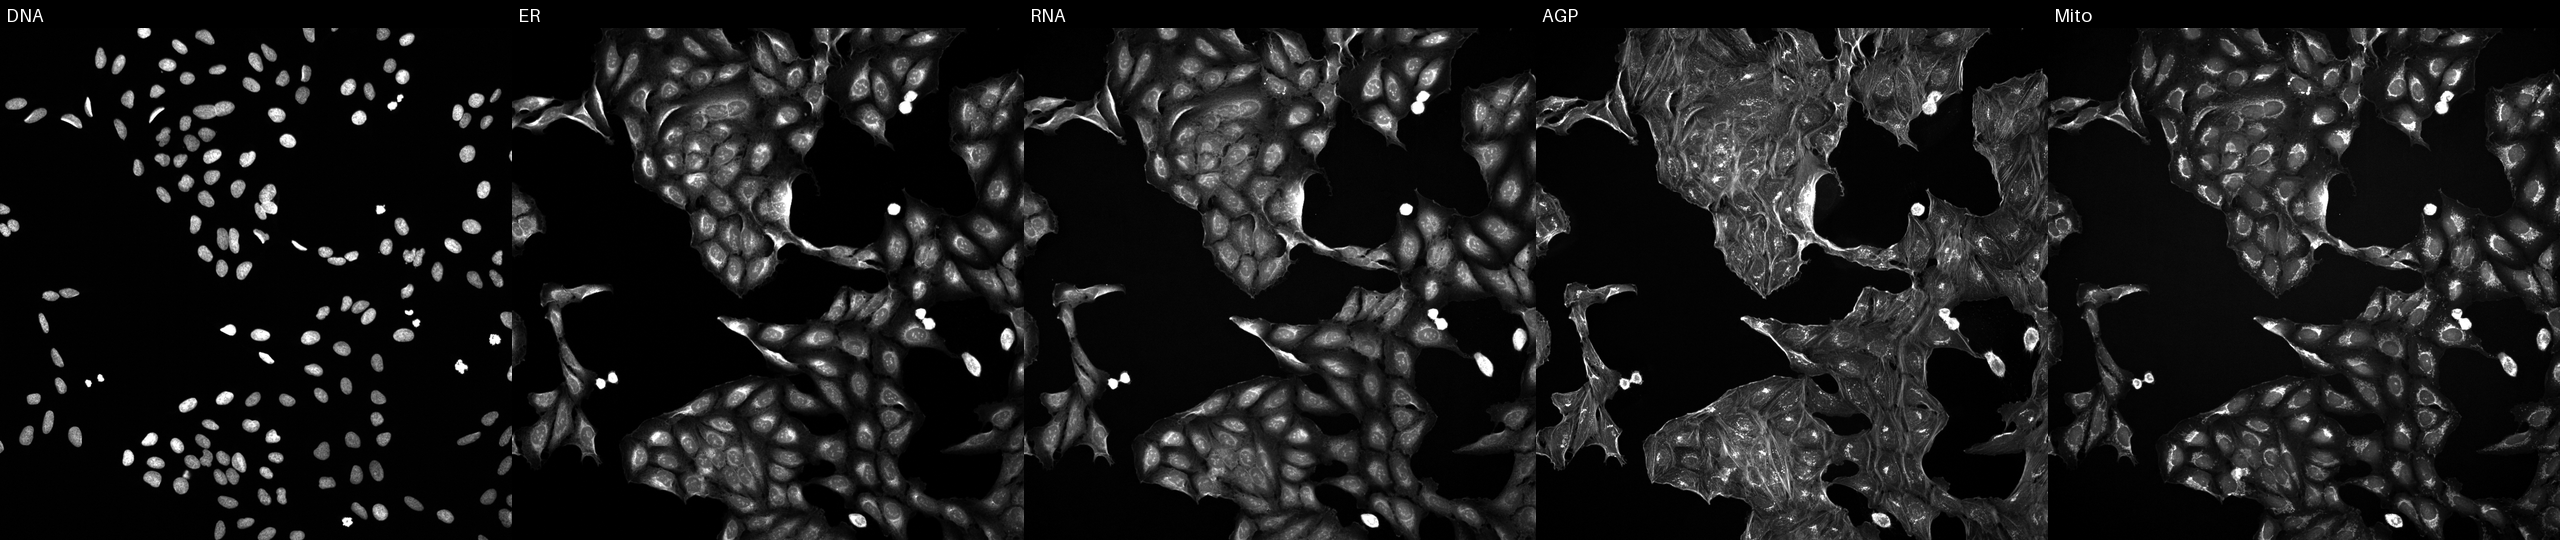
U2OS cells, Cell Painting assay, exposed to a small-molecule compound (InChIKey PWKSKIMOESPYIA-UHFFFAOYSA-N). Channels (left→right): Hoechst 33342, concanavalin A, SYTO 14, phalloidin and WGA, MitoTracker. Each panel is percentile-stretched 16-bit fluorescence.